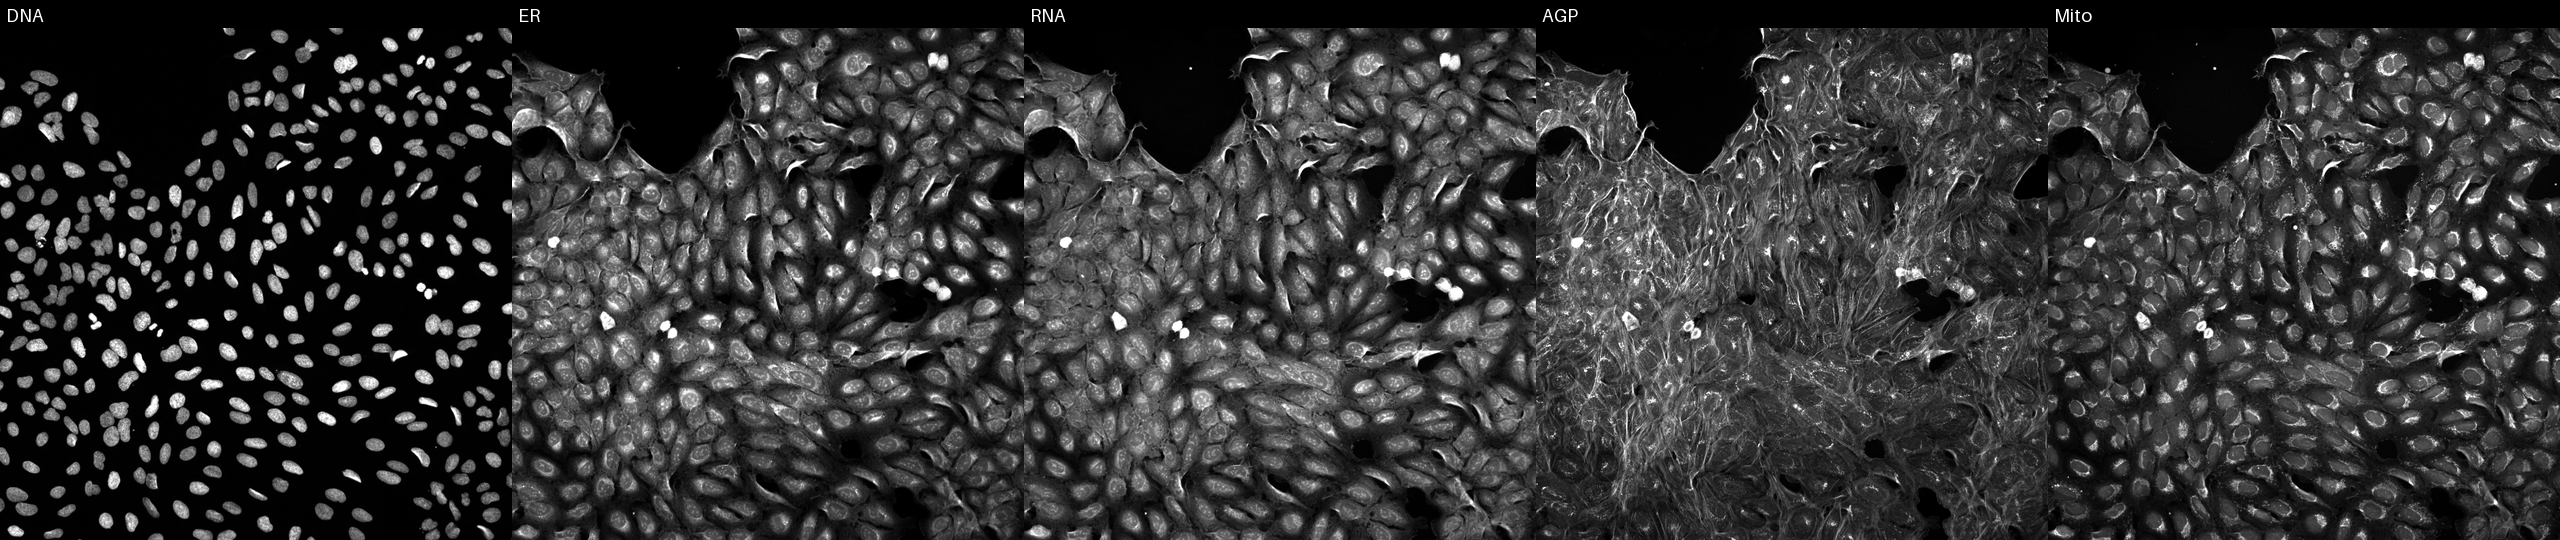
U2OS cells, Cell Painting assay, treated with a small-molecule compound (InChIKey YCYMCMYLORLIJX-UHFFFAOYSA-N) (JUMP id JCP2022_107658). The five panels, left to right, show DNA, ER, RNA, AGP, and Mito. Each panel is percentile-stretched 16-bit fluorescence.